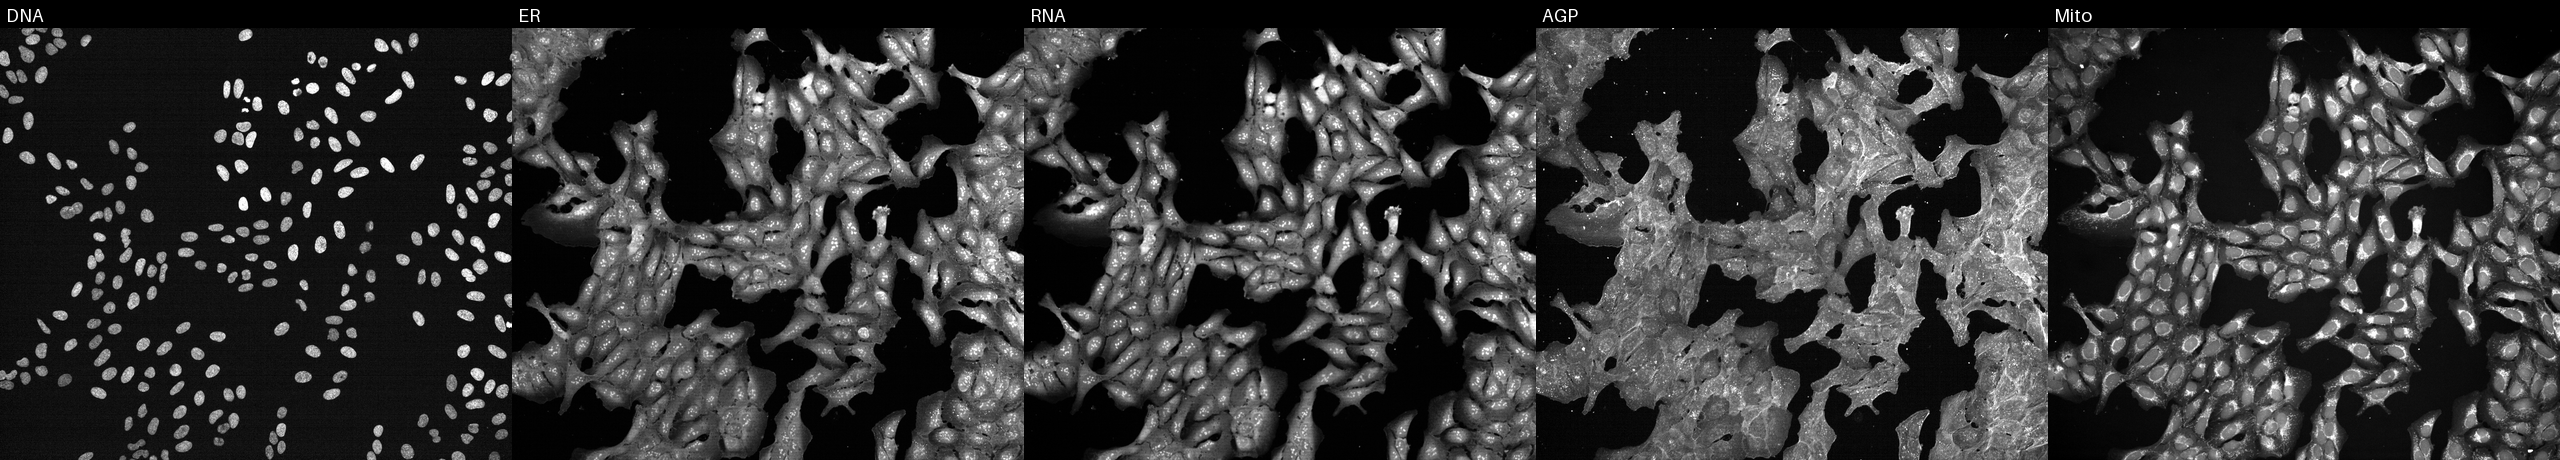
This image strip shows the five Cell Painting channels for a single field of U2OS cells perturbed with a small-molecule compound (InChIKey XXYGTCZJJLTAGH-UHFFFAOYSA-N). Panels show, left to right, Hoechst 33342, concanavalin A, SYTO 14, phalloidin and WGA, MitoTracker.